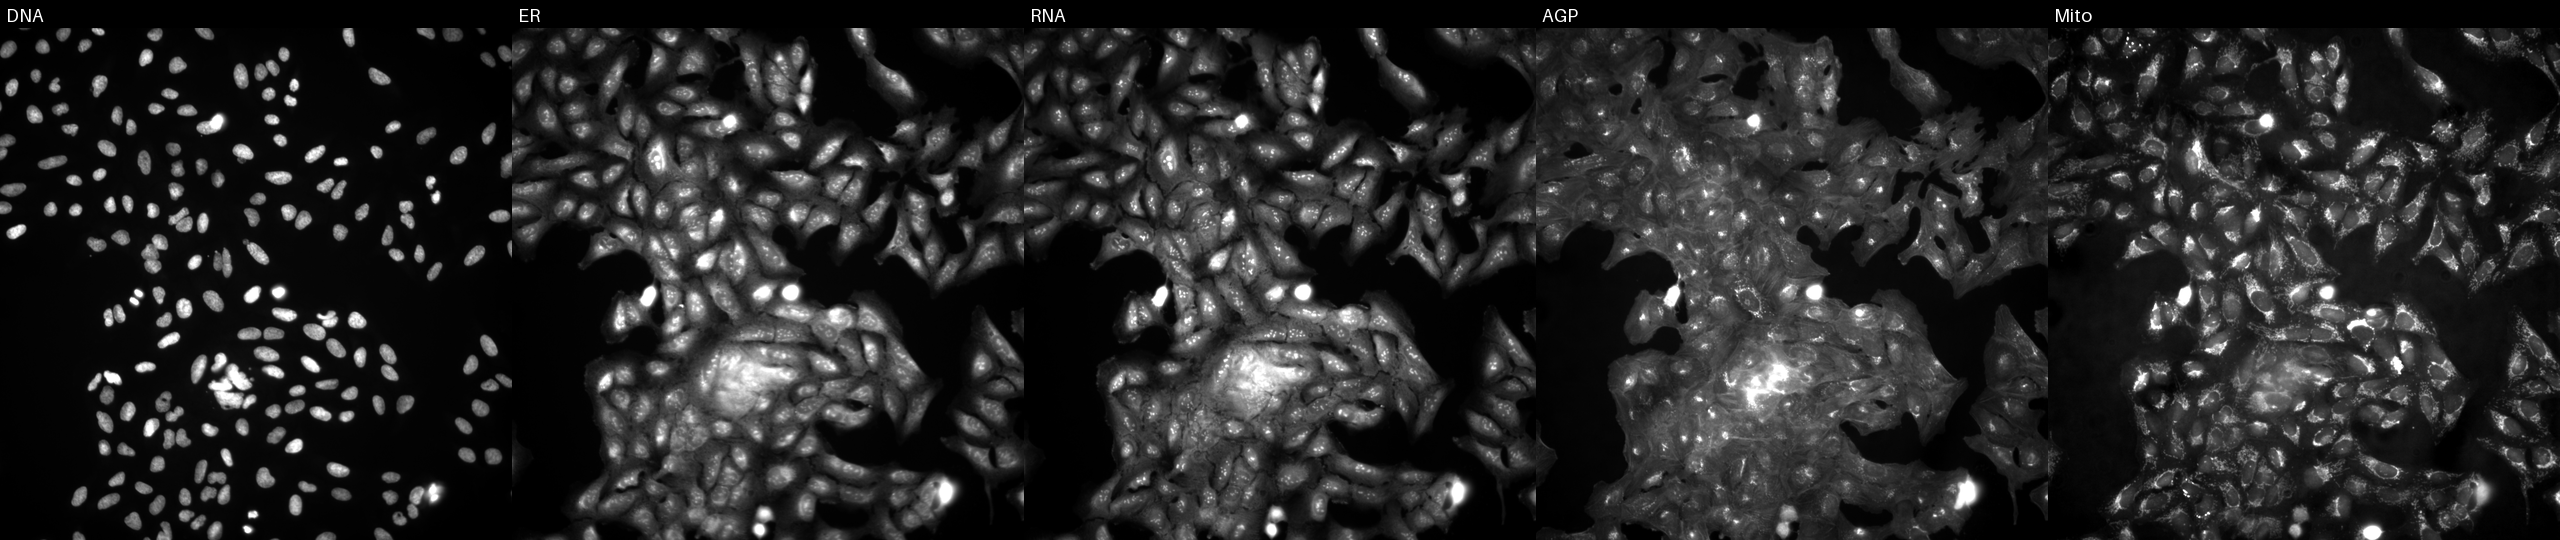
Five-channel Cell Painting image of U2OS cells in an empty control well (no perturbation) (JUMP id JCP2022_999999). The five panels, left to right, show DNA, ER, RNA, AGP, and Mito.